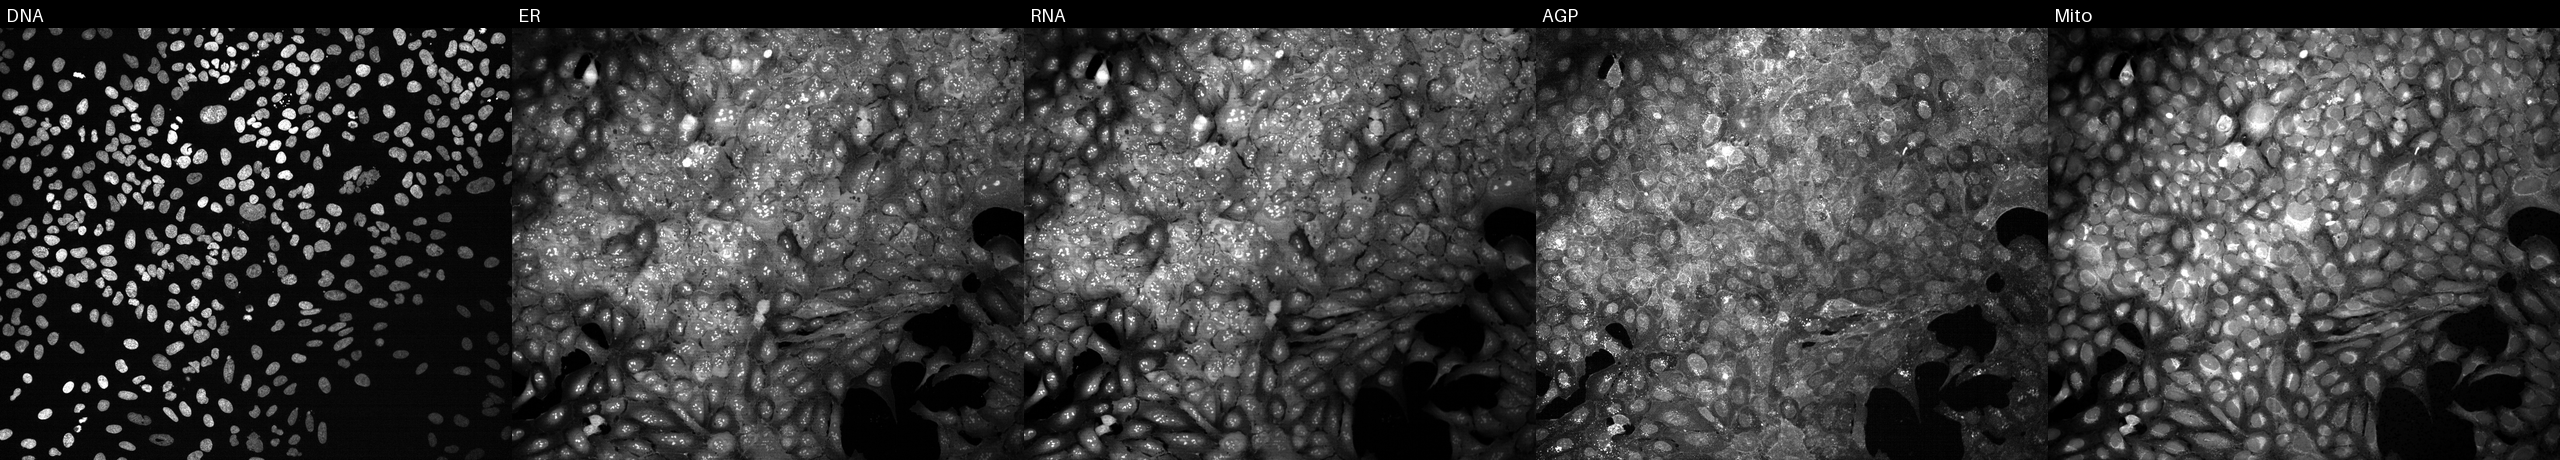
Channels (left→right): Hoechst 33342, concanavalin A, SYTO 14, phalloidin and WGA, MitoTracker. U2OS osteosarcoma cells with FKBP14 knocked out by CRISPR (JUMP id JCP2022_802411). Cell Painting assay, JUMP-CP dataset. Source 13, plate CP-CC9-R1-02, well N22.